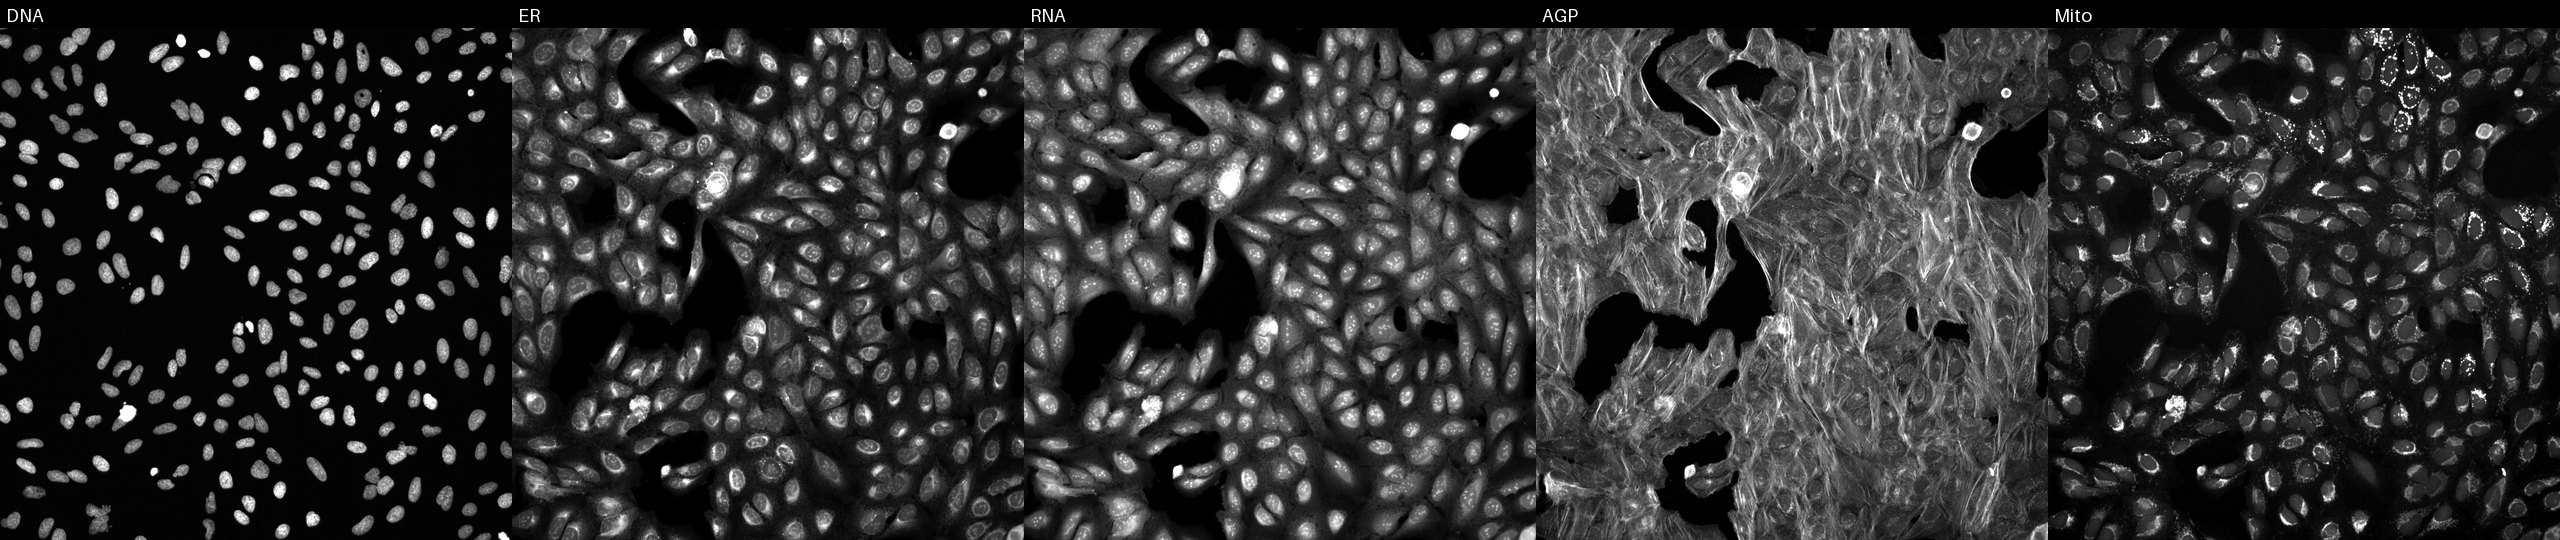
Channels (left→right): DNA (nuclei); ER (endoplasmic reticulum); RNA (nucleoli and cytoplasmic RNA); AGP (actin cytoskeleton, Golgi, and plasma membrane); Mito (mitochondria). U2OS osteosarcoma cells exposed to a small-molecule compound [SMILES: Cc1c(-c2ccnn2C)cc(C(=O)NCc2ccc(S(C)(=O)=O)cn2)c(=O)n1-c1cccc(C(F)(F)F)c1] (JUMP id JCP2022_074697). Cell Painting assay, JUMP-CP dataset.